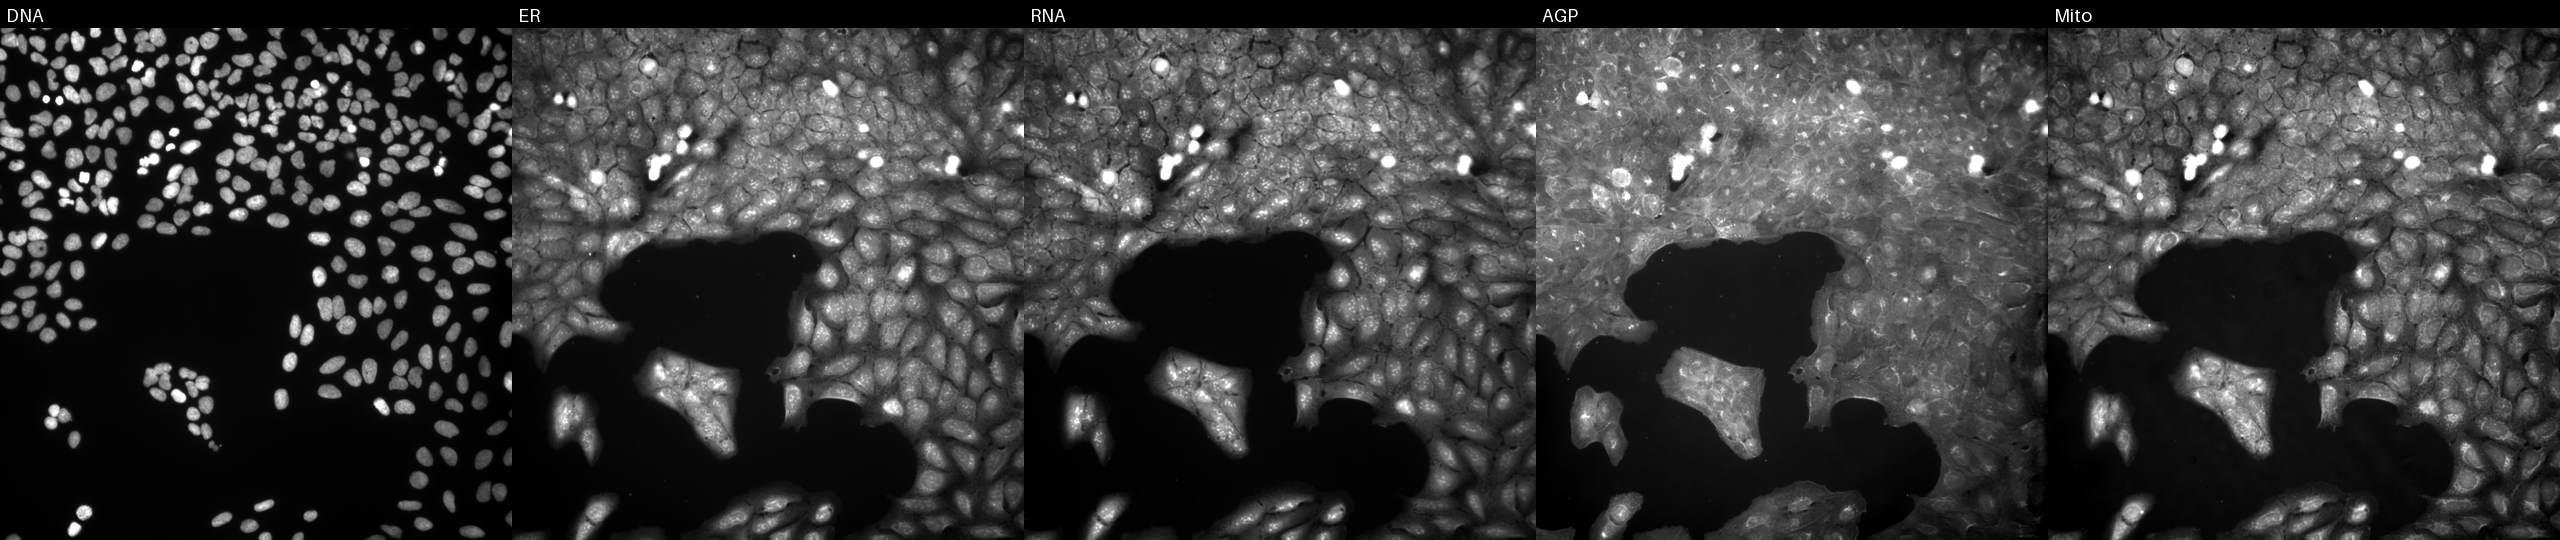
This image strip shows the five Cell Painting channels for a single field of U2OS cells exposed to a small-molecule compound (InChIKey JTGAQOPTLOQKIV-UHFFFAOYSA-N). The five panels, left to right, show DNA, ER, RNA, AGP, and Mito. Source 9, plate GR00003382, well H40.